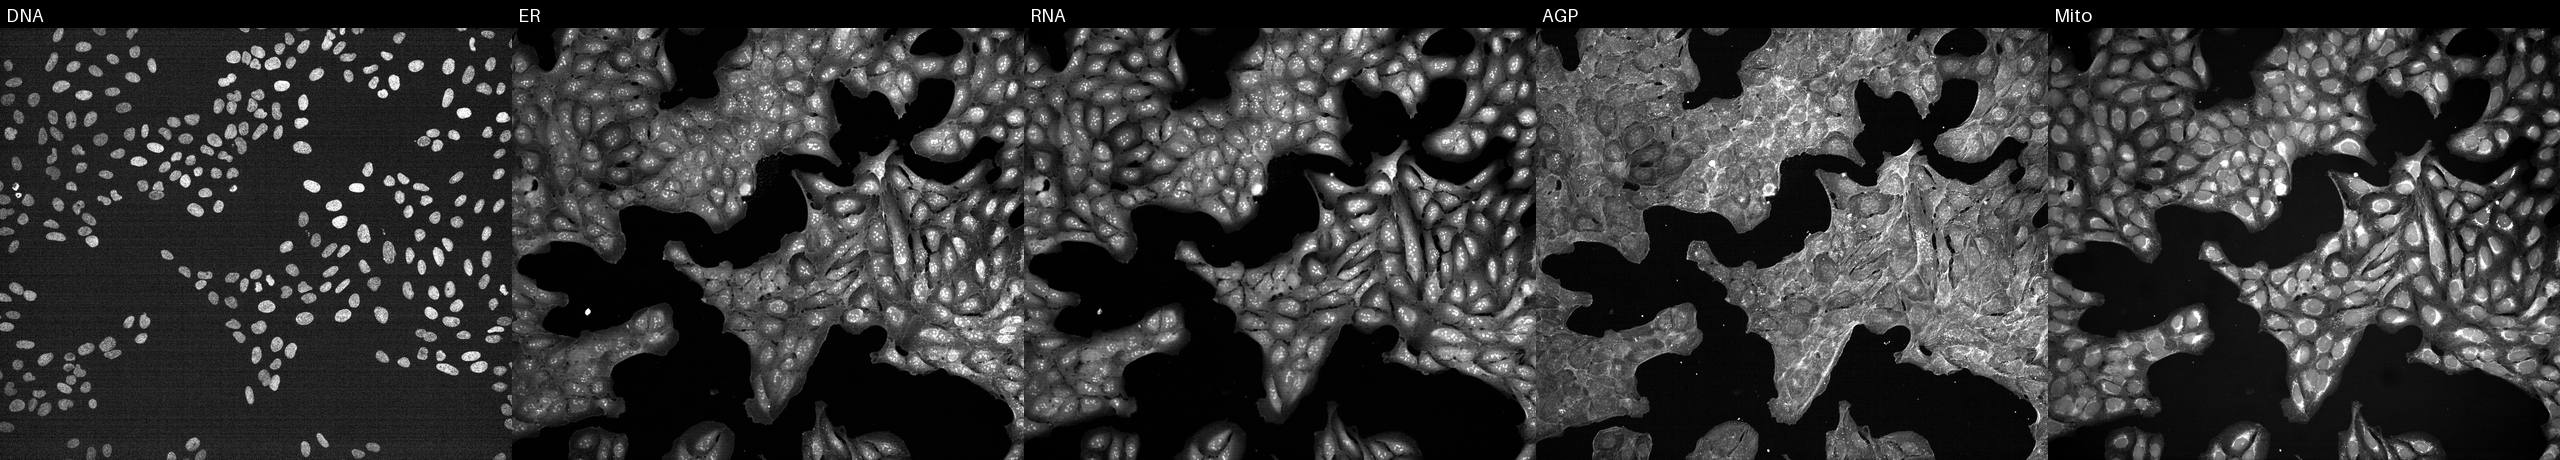
JUMP Cell Painting — TARGET2 plate. U2OS cells treated with a small-molecule compound (JUMP id JCP2022_079562). Channels (left→right): DNA, ER, RNA, AGP, and Mito.